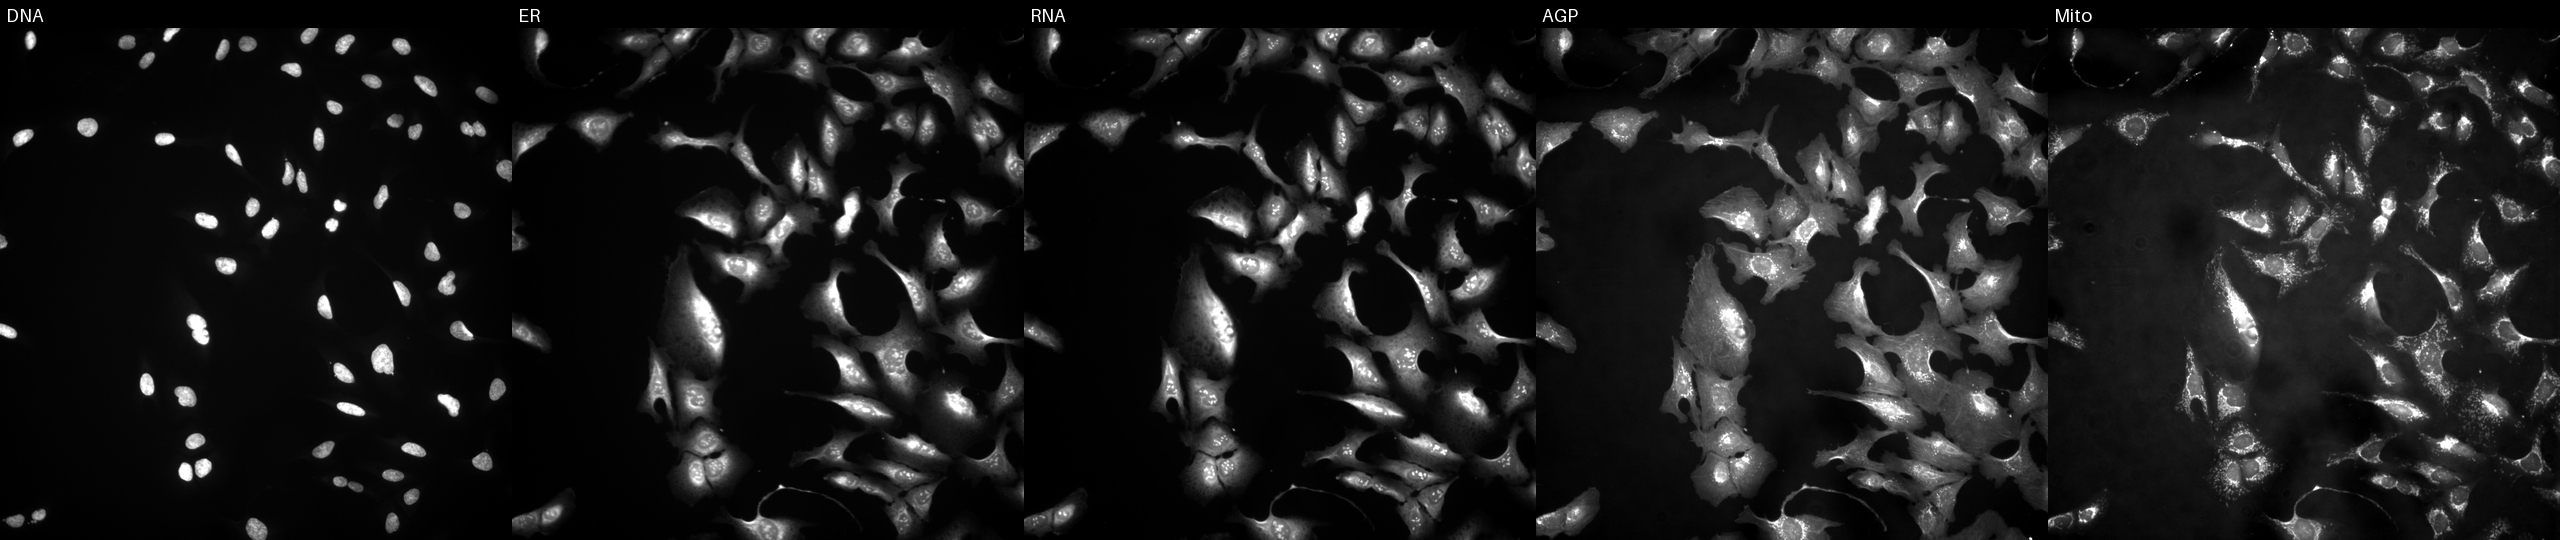
JUMP Cell Painting — ORF plate. U2OS cells with UBE3C overexpressed (ORF). The five panels, left to right, show DNA, ER, RNA, AGP, and Mito. Source 4, plate BR00121543, well H05.